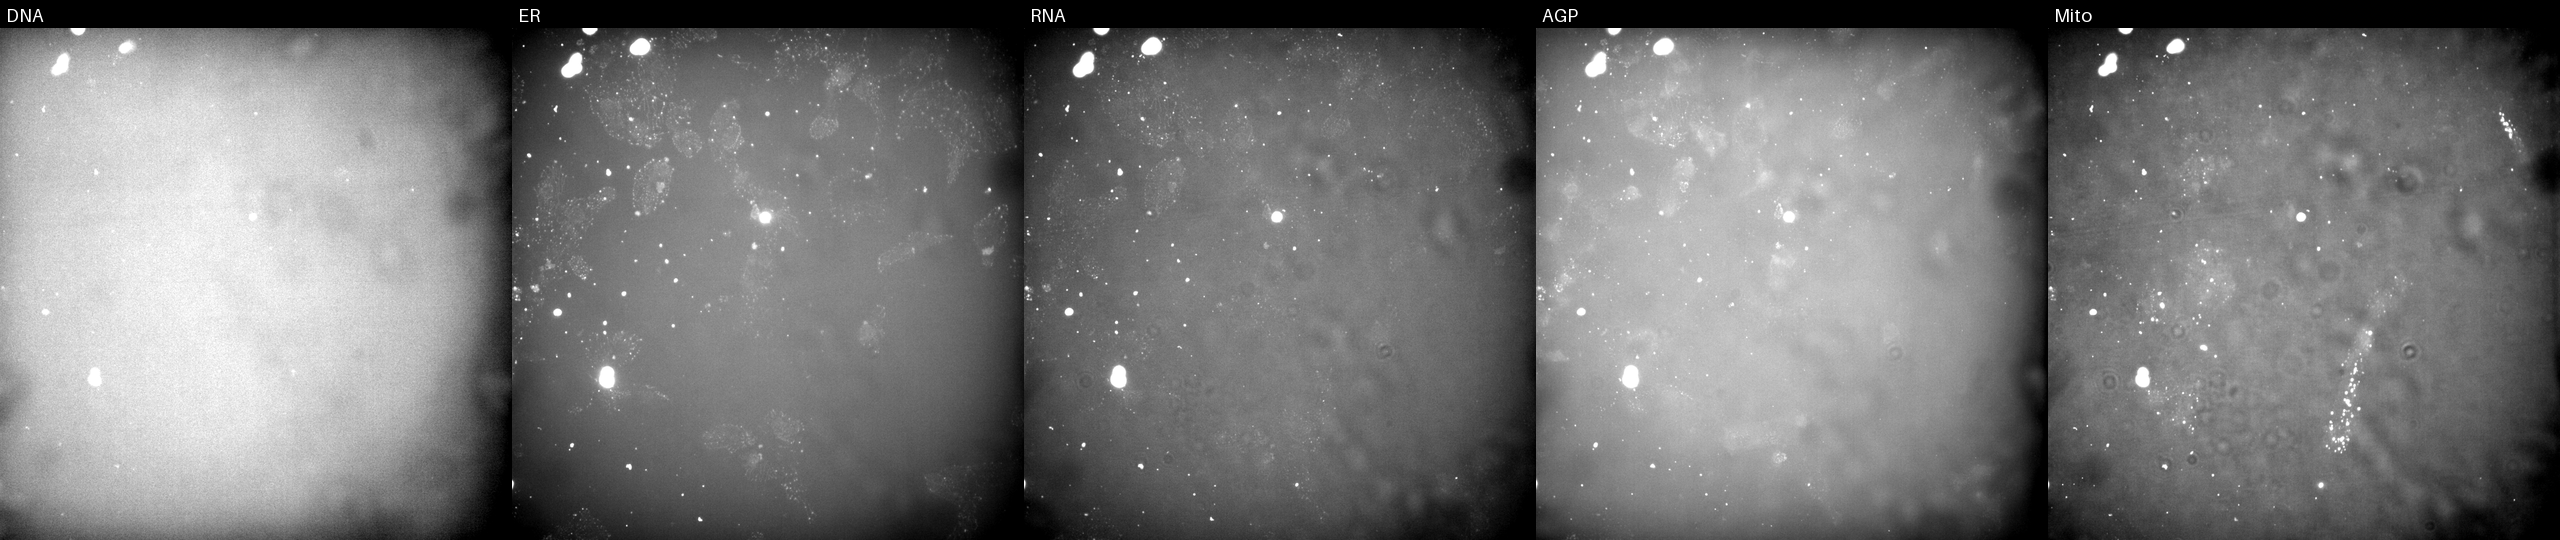
Five-channel Cell Painting image of U2OS cells treated with a small-molecule compound (JUMP id JCP2022_002850). The five panels, left to right, show Hoechst 33342, concanavalin A, SYTO 14, phalloidin and WGA, MitoTracker. Source 9, plate GR00003382, well L22.